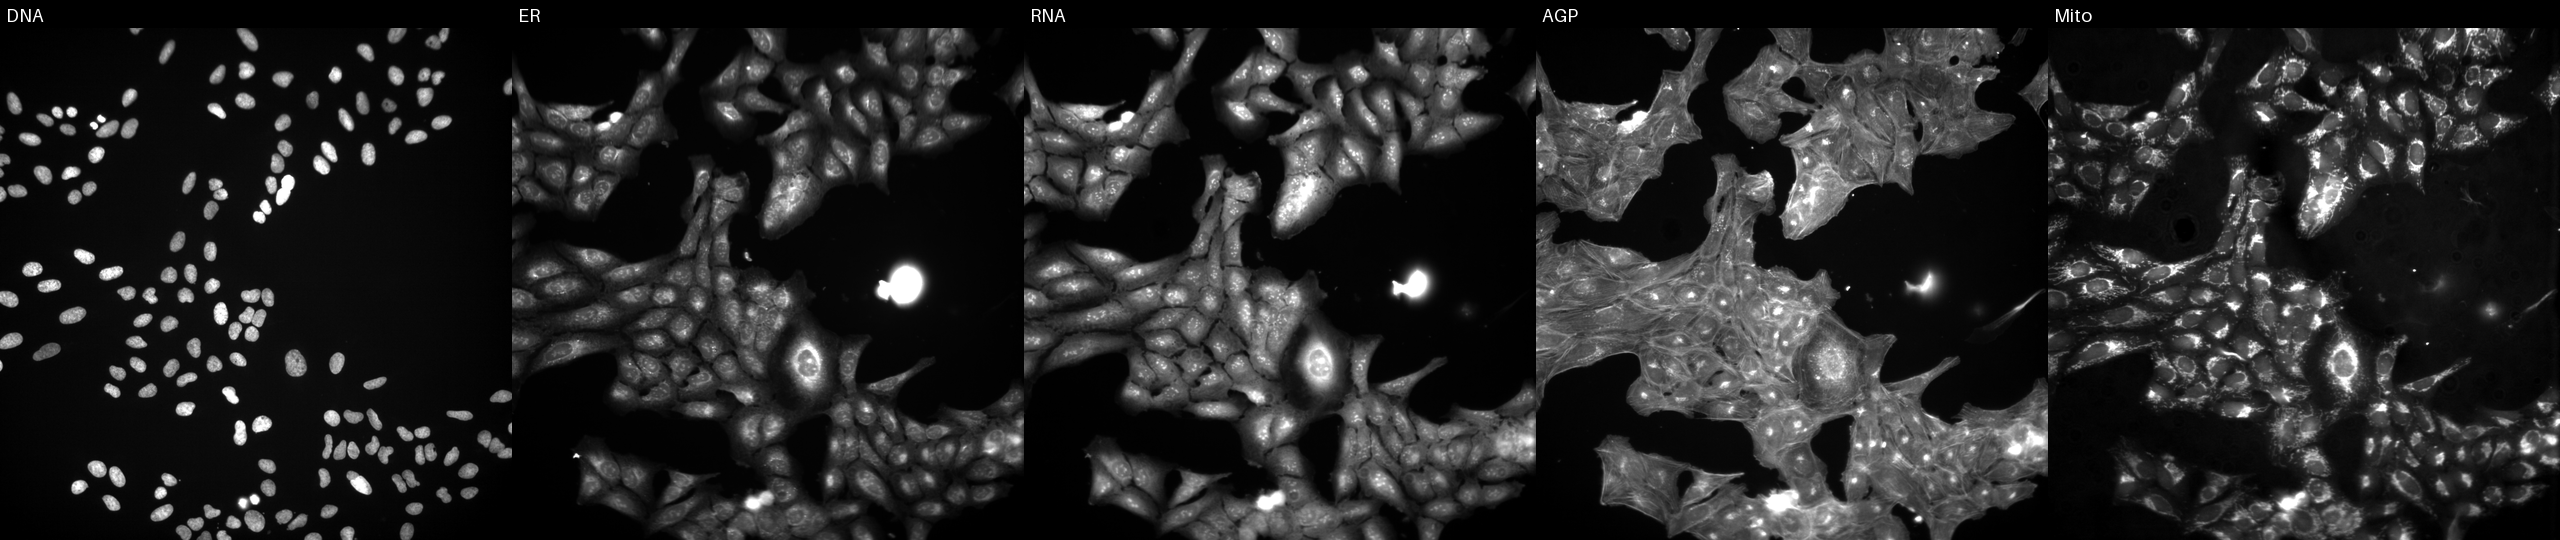
U2OS cells, Cell Painting assay, treated with a small-molecule compound (InChIKey LPYXWGMUVRGUOY-UHFFFAOYSA-N) (JUMP id JCP2022_050997). Channels (left→right): DNA, ER, RNA, AGP, and Mito. Each panel is percentile-stretched 16-bit fluorescence.